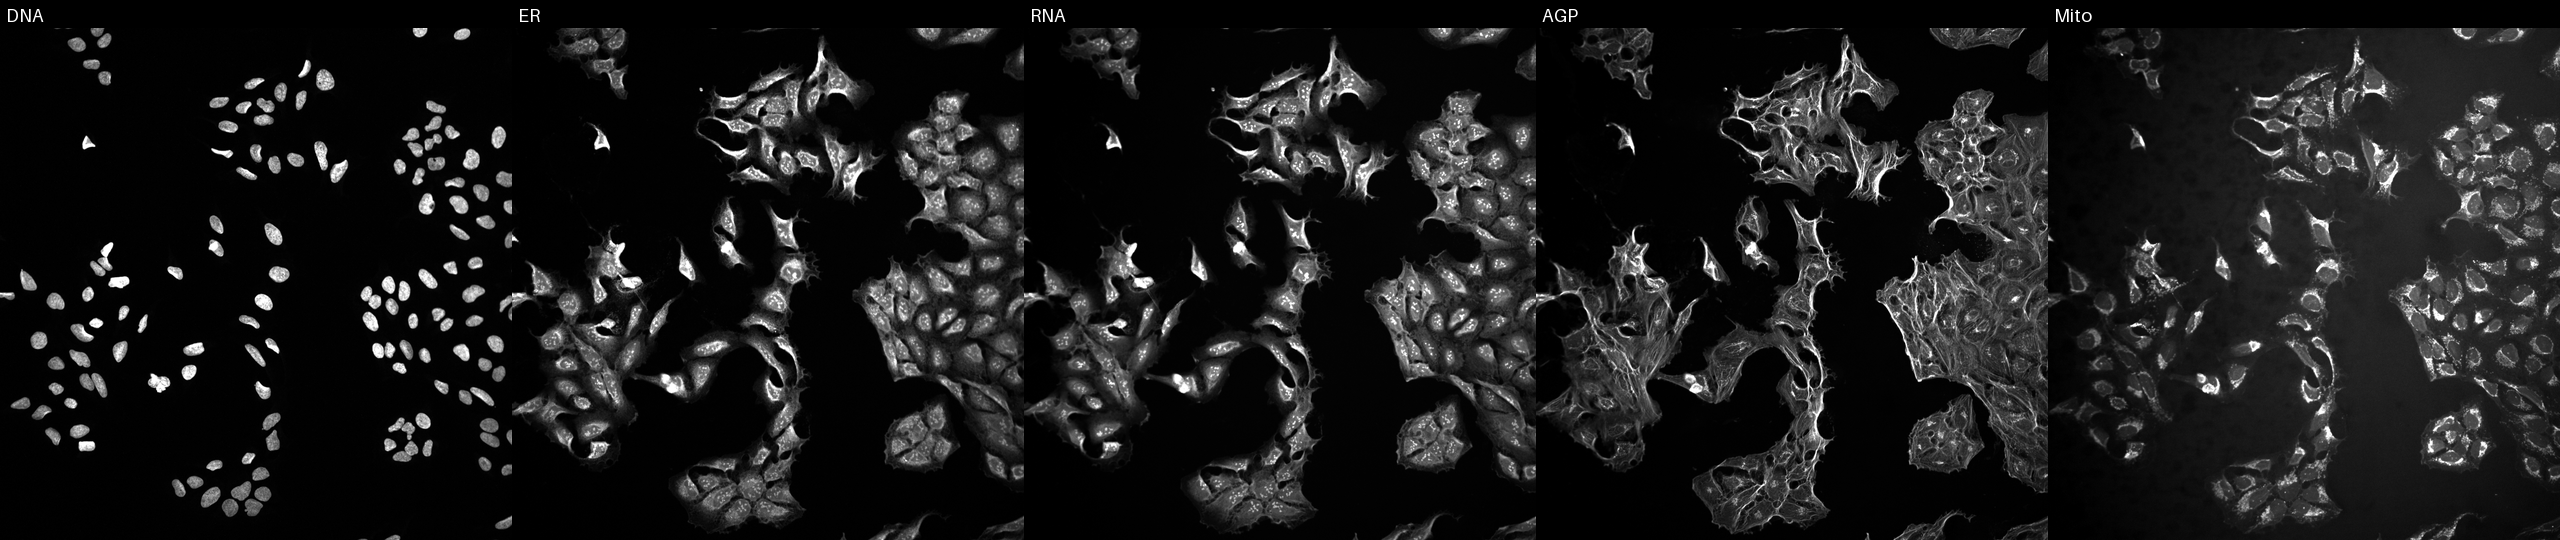
High-content fluorescence microscopy (Cell Painting). Cell line: U2OS. Perturbation: exposed to a small-molecule compound (InChIKey JDVVGAQPNNXQDW-UHFFFAOYSA-N) [SMILES: OC1CN2CCC(O)C2C(O)C1O] (JUMP id JCP2022_039116). Channels (left→right): Hoechst 33342, concanavalin A, SYTO 14, phalloidin and WGA, MitoTracker. Source 10, plate Dest210726-160150, well N21.